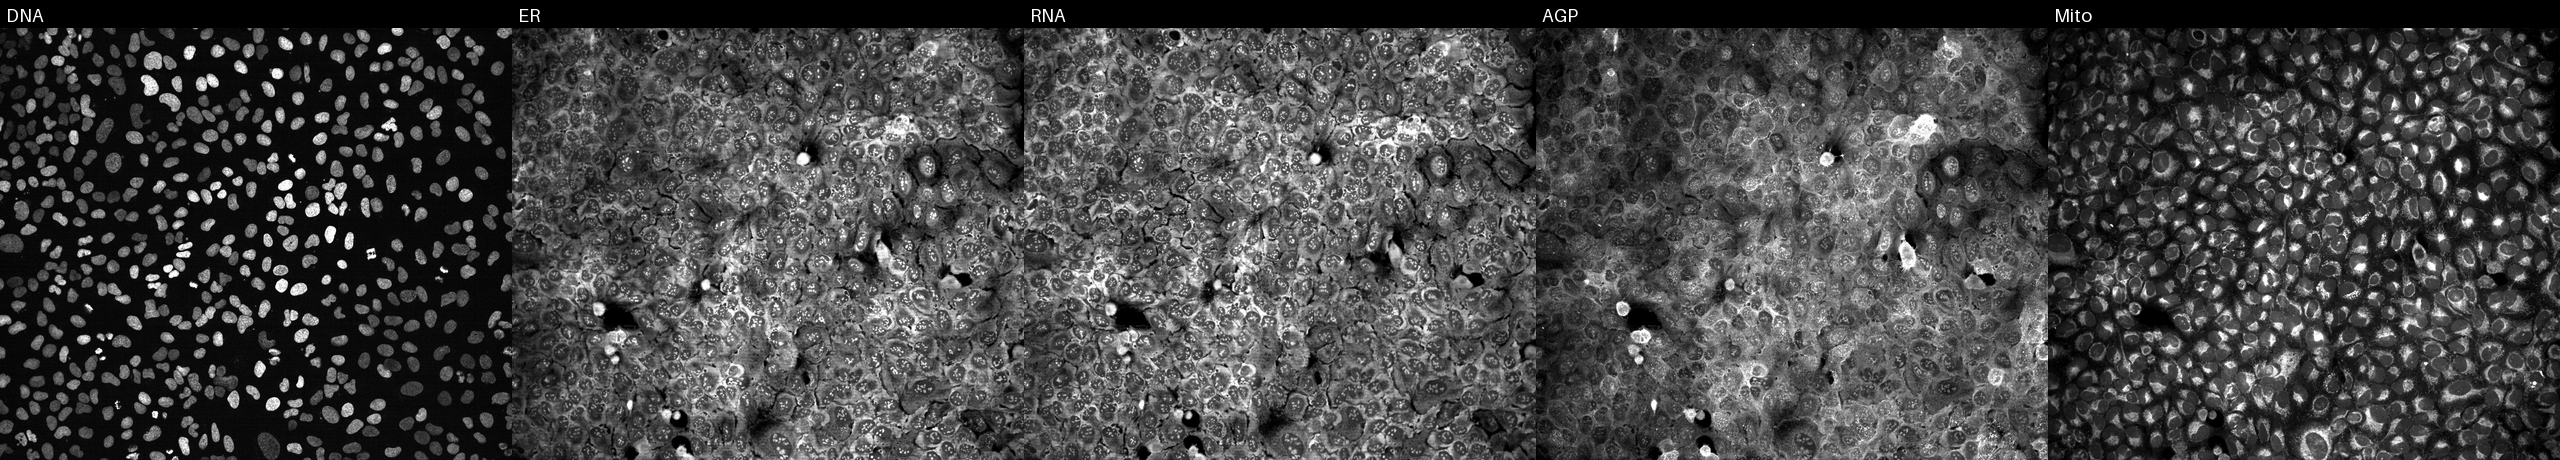
Channels (left→right): DNA (nuclei); ER (endoplasmic reticulum); RNA (nucleoli and cytoplasmic RNA); AGP (actin cytoskeleton, Golgi, and plasma membrane); Mito (mitochondria). U2OS osteosarcoma cells CRISPR-edited to disrupt RFC4. Cell Painting assay, JUMP-CP dataset. Source 13, plate CP-CC9-R4-03, well M22.